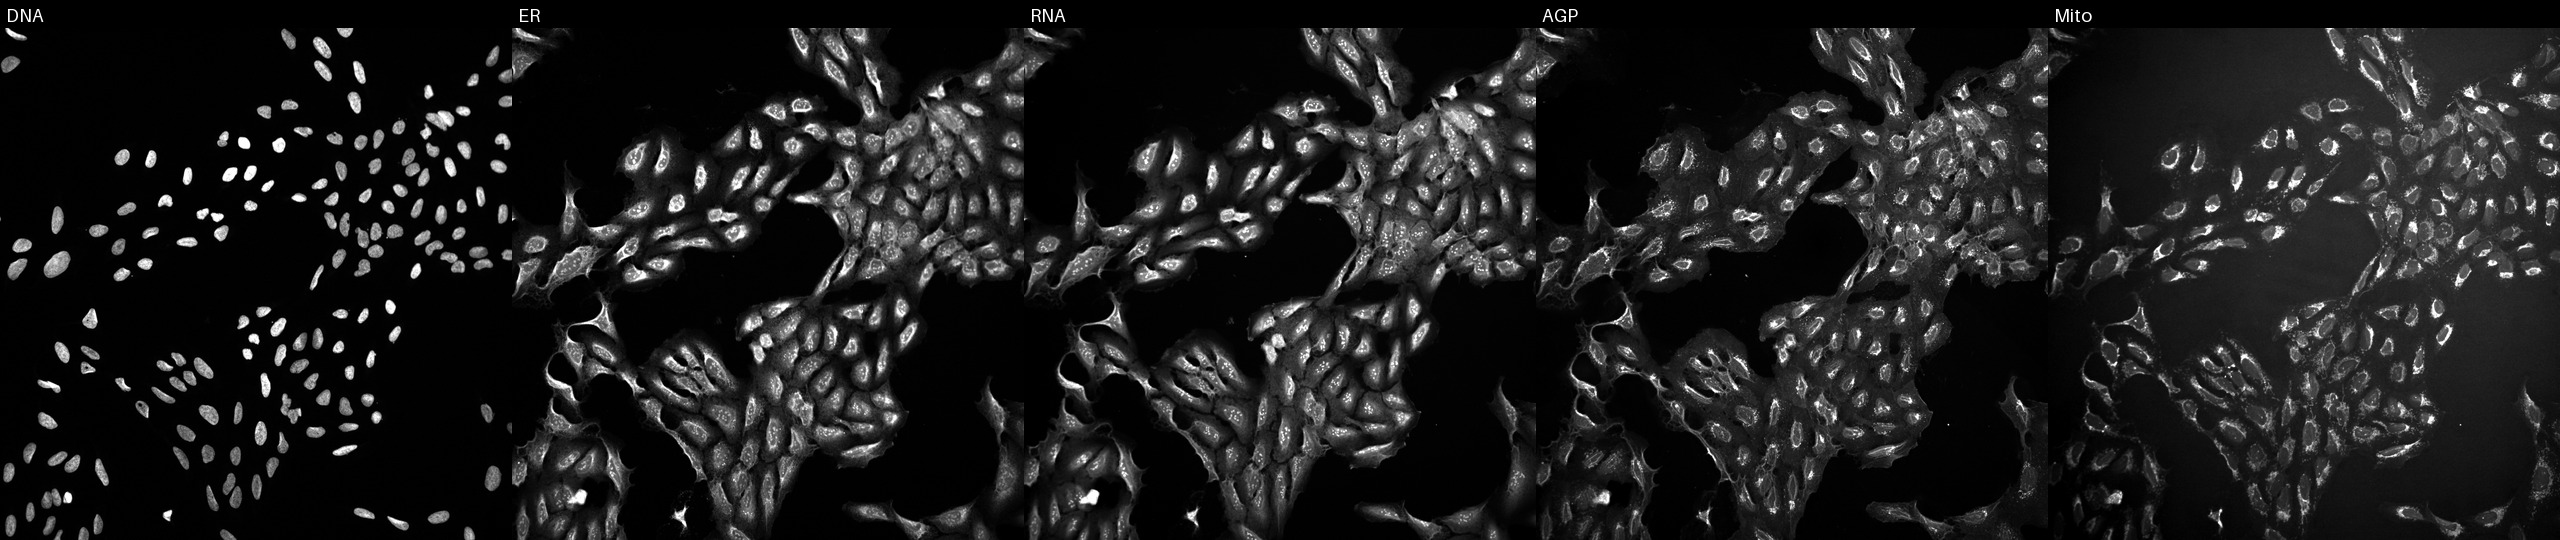
High-content fluorescence microscopy (Cell Painting). Cell line: U2OS. Perturbation: exposed to DMSO alone as a negative control. Panels show, left to right, DNA, ER, RNA, AGP, and Mito. Source 10, plate Dest210803-153958, well I15.